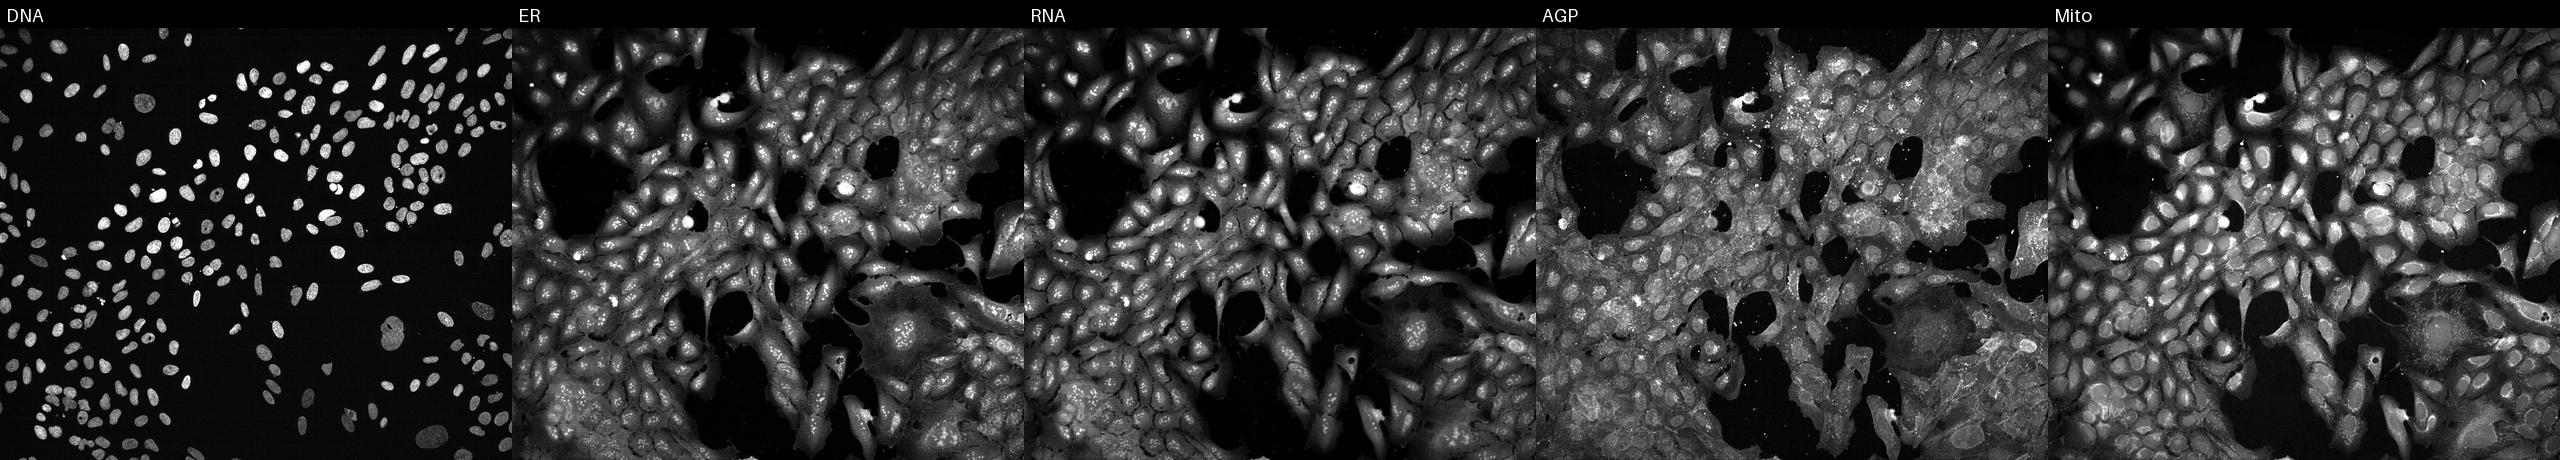
U2OS cells, Cell Painting assay, with SARS knocked out by CRISPR. The five panels, left to right, show DNA, ER, RNA, AGP, and Mito. Each panel is percentile-stretched 16-bit fluorescence. Source 13, plate CP-CC9-R1-02, well P14.